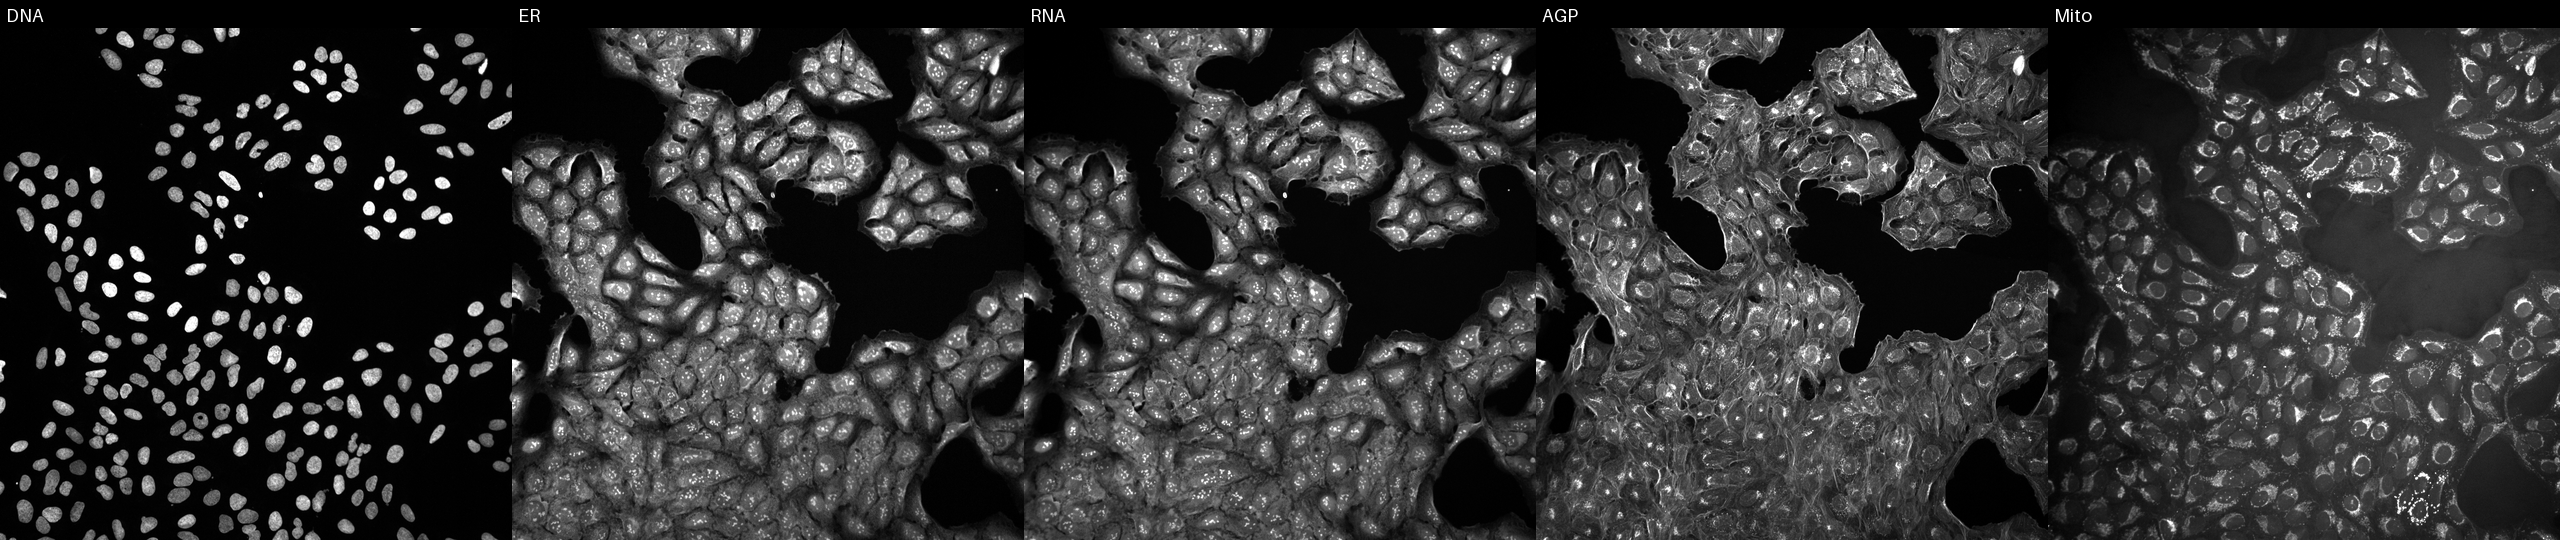
This image strip shows the five Cell Painting channels for a single field of U2OS cells untreated (empty-well control) (JUMP id JCP2022_999999). Channels (left→right): DNA, ER, RNA, AGP, and Mito. Source 10, plate Dest210531-152149, well N16.